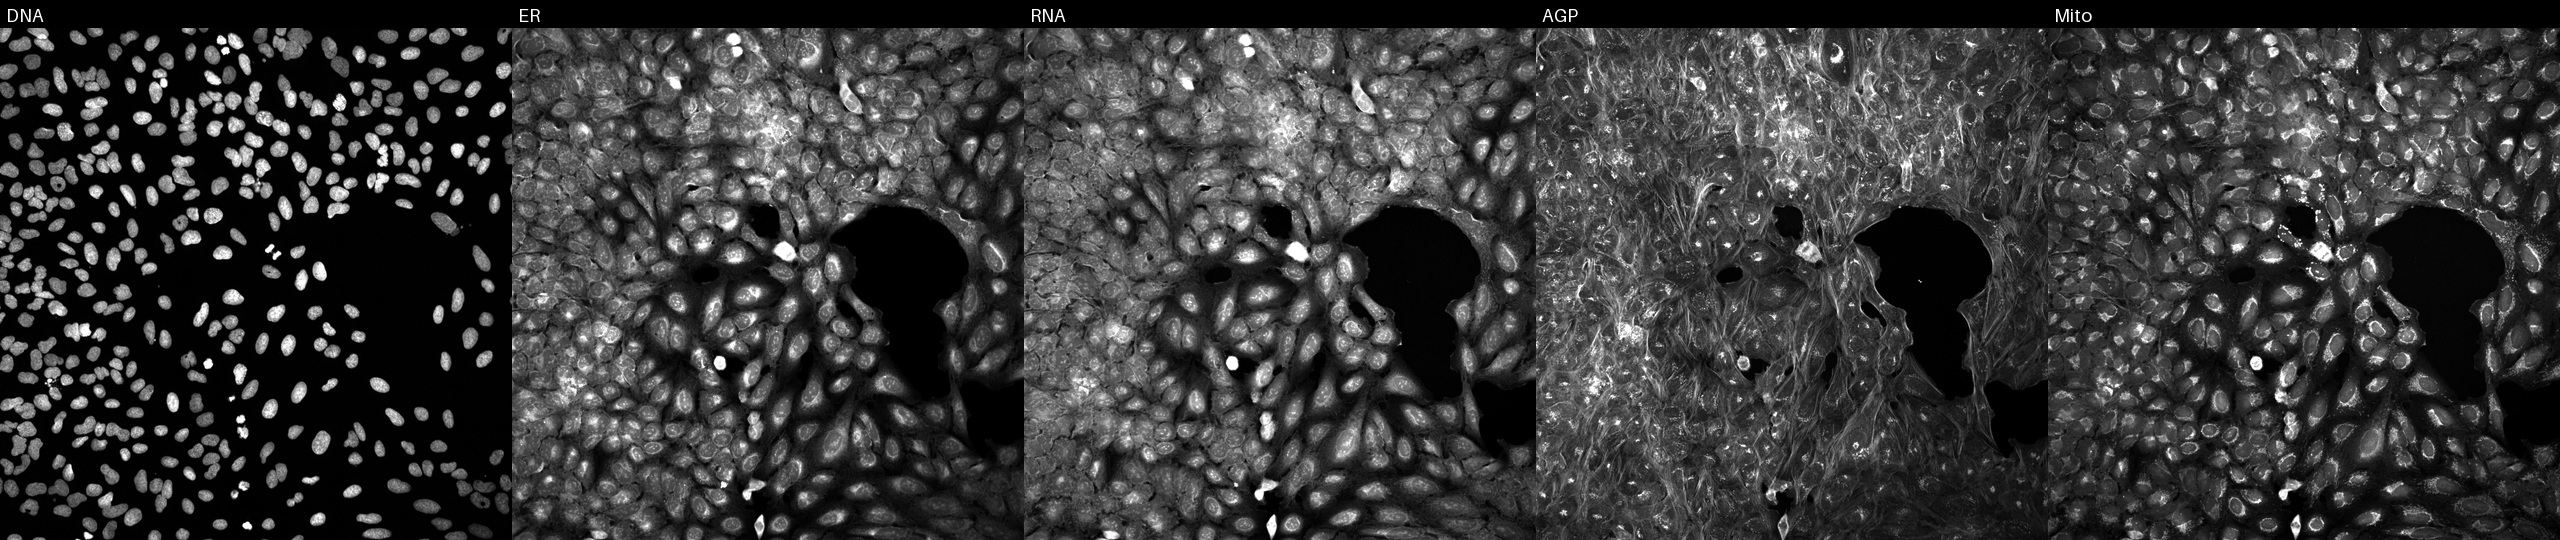
U2OS cells, Cell Painting assay, exposed to a small-molecule compound. Panels show, left to right, Hoechst 33342, concanavalin A, SYTO 14, phalloidin and WGA, MitoTracker. Each panel is percentile-stretched 16-bit fluorescence.